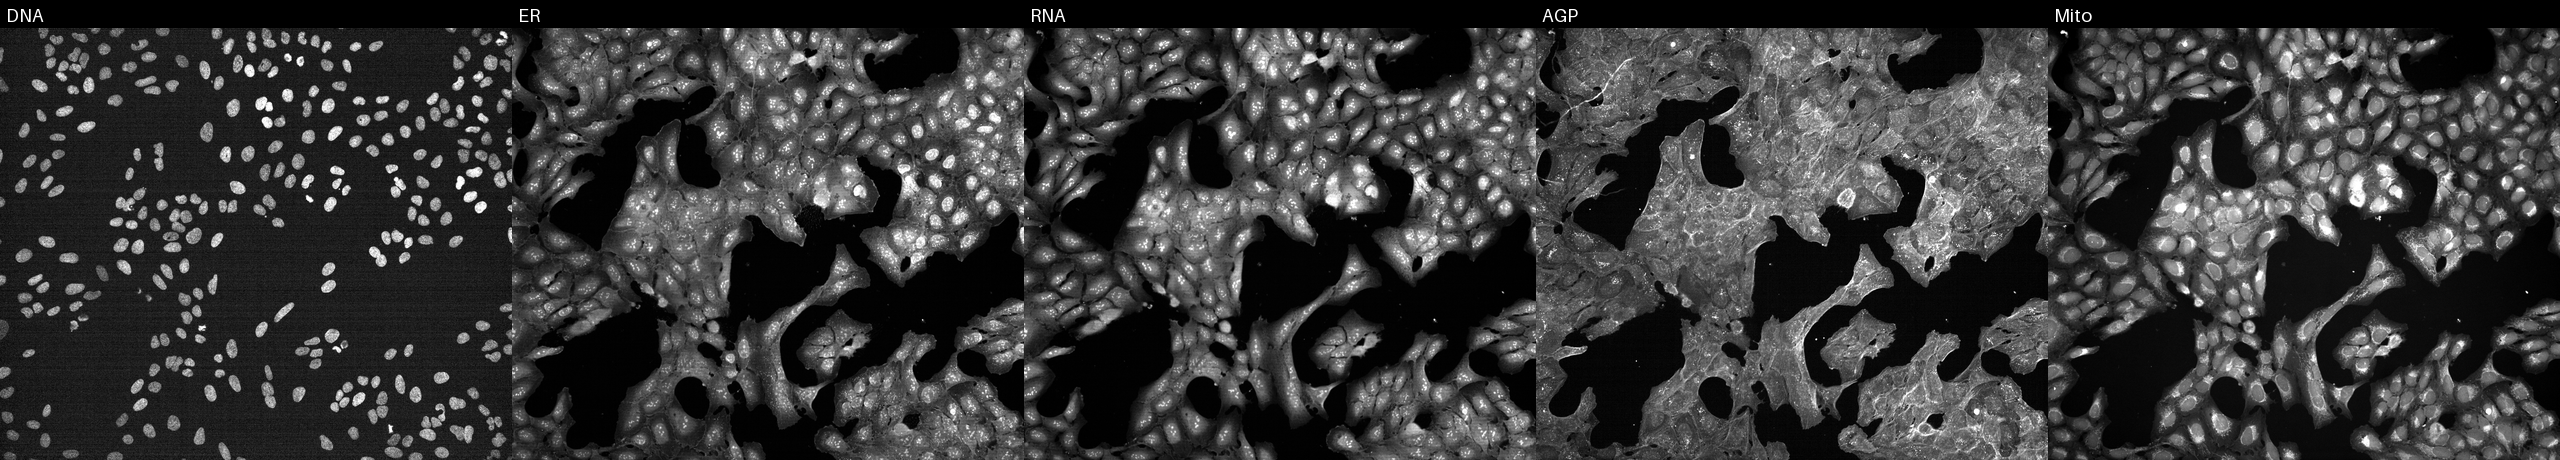
U2OS cells, Cell Painting assay, perturbed with a small-molecule compound (InChIKey YCYMCMYLORLIJX-UHFFFAOYSA-N). From left to right: DNA (nuclei); ER (endoplasmic reticulum); RNA (nucleoli and cytoplasmic RNA); AGP (actin cytoskeleton, Golgi, and plasma membrane); Mito (mitochondria). Each panel is percentile-stretched 16-bit fluorescence. Source 7, plate CP1-SC1-25, well M07.